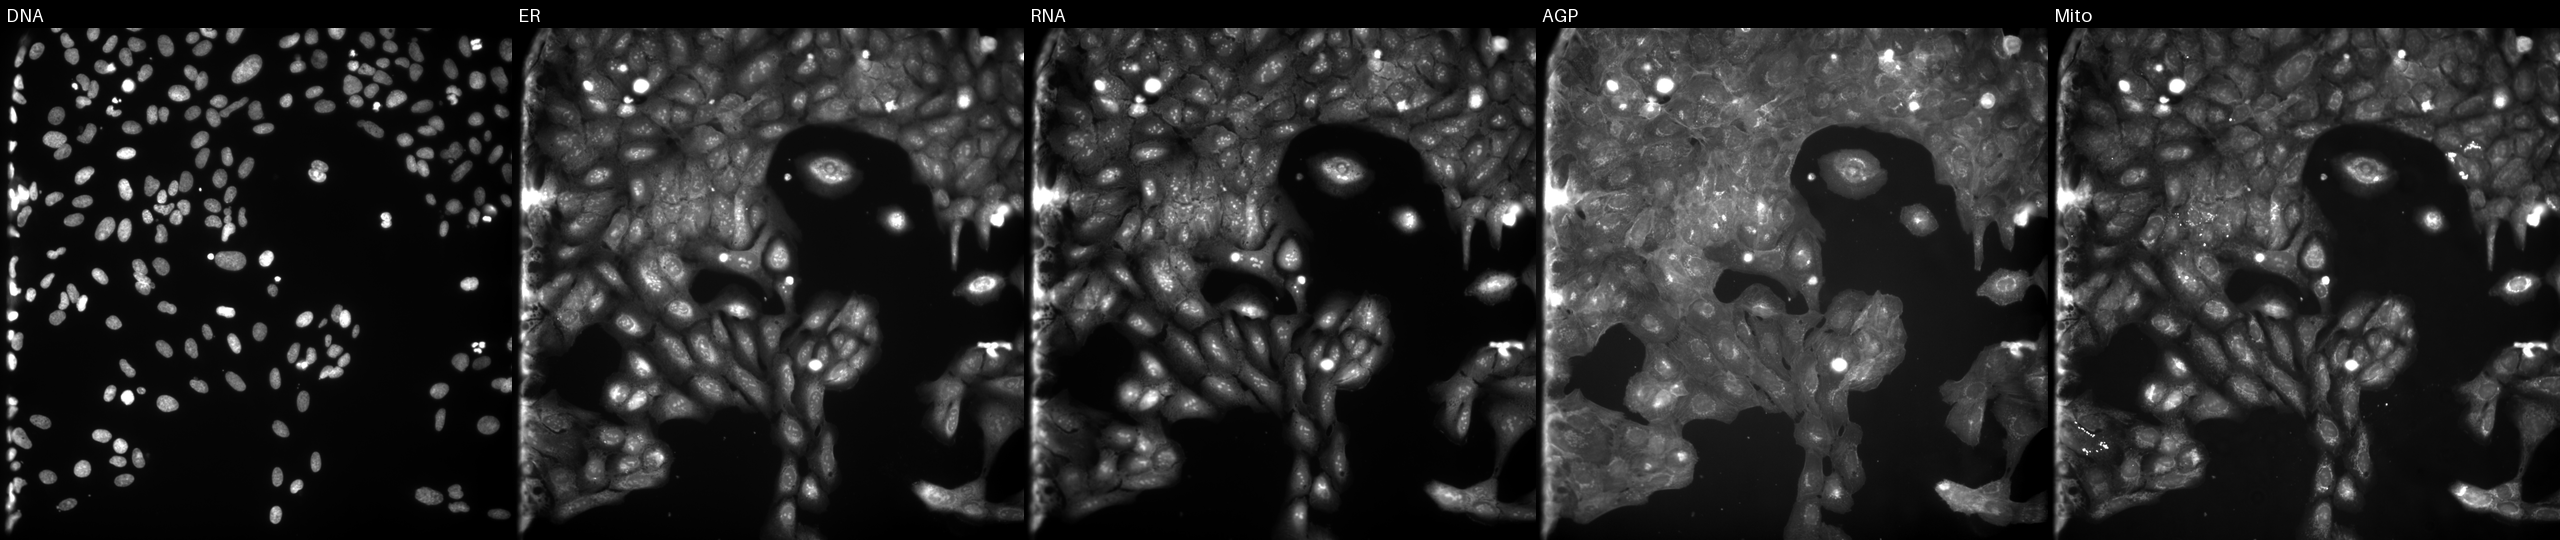
The five panels, left to right, show DNA (nuclei); ER (endoplasmic reticulum); RNA (nucleoli and cytoplasmic RNA); AGP (actin cytoskeleton, Golgi, and plasma membrane); Mito (mitochondria). U2OS osteosarcoma cells treated with a small-molecule compound. Cell Painting assay, JUMP-CP dataset.